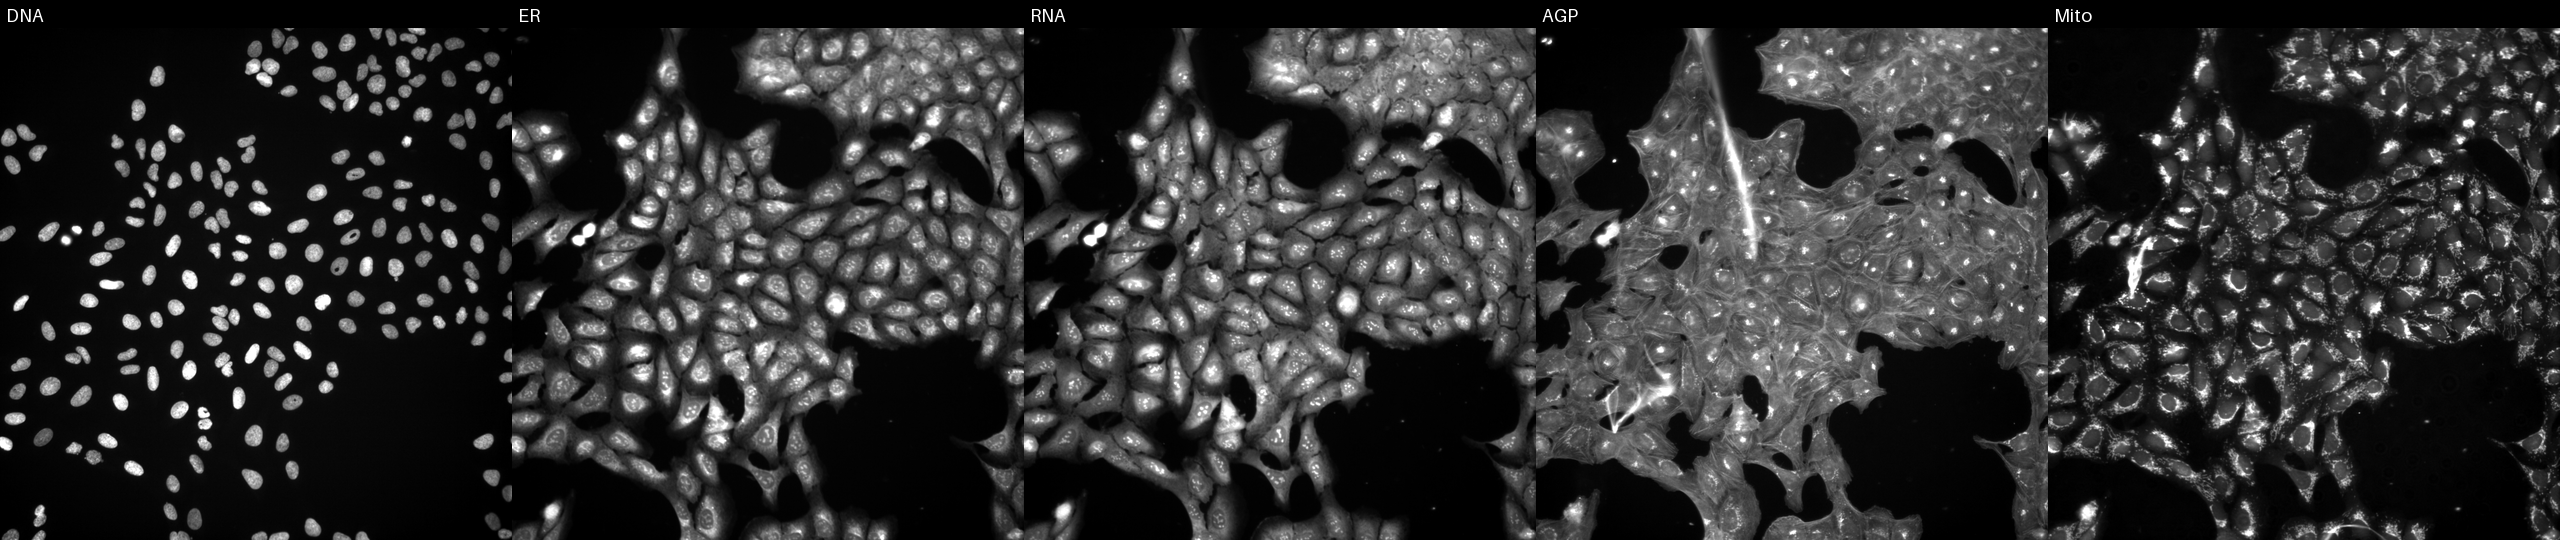
This image strip shows the five Cell Painting channels for a single field of U2OS cells exposed to a small-molecule compound. From left to right: Hoechst 33342, concanavalin A, SYTO 14, phalloidin and WGA, MitoTracker.